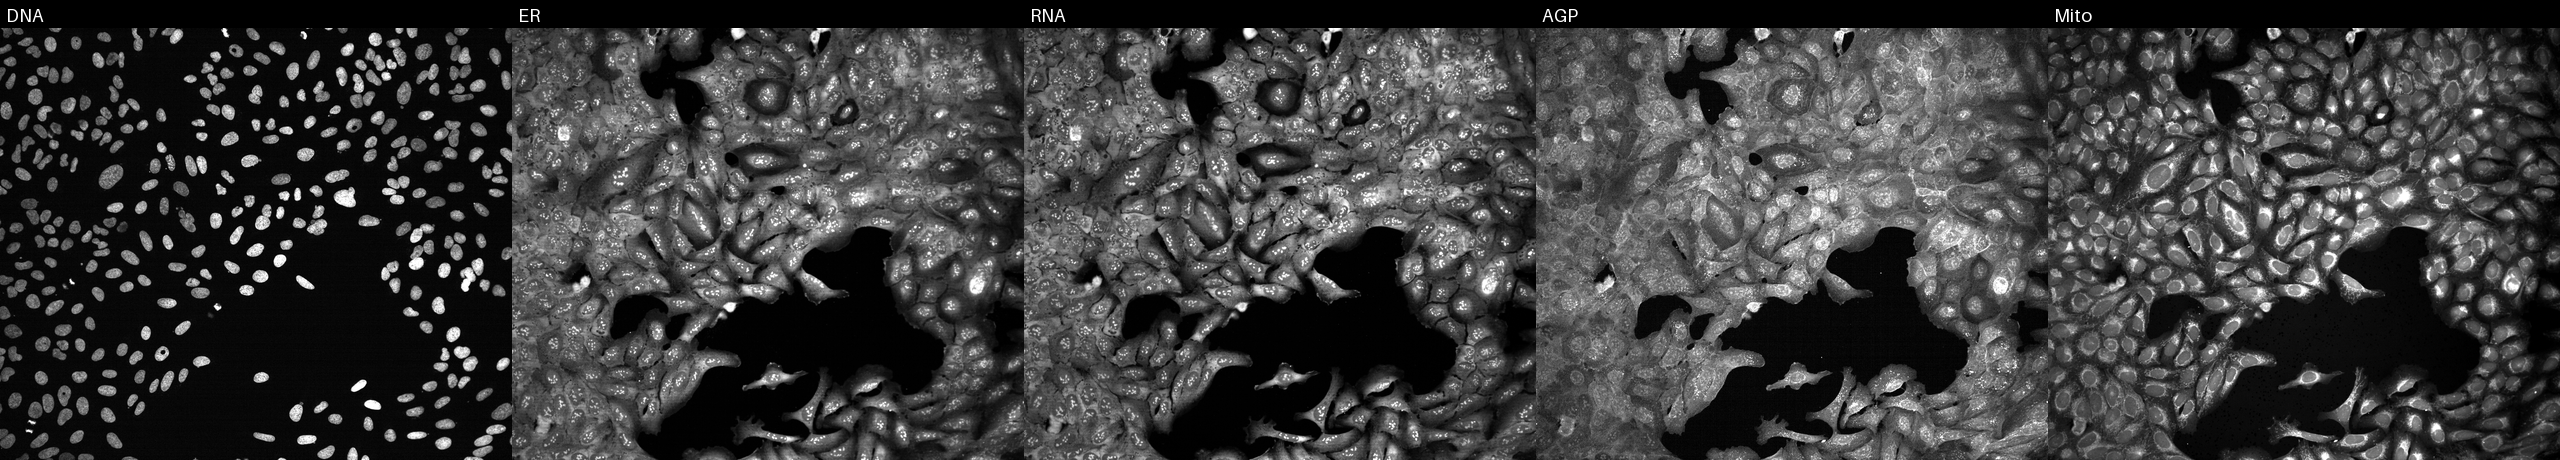
U2OS cells, Cell Painting assay, with ASNSD1 knocked out by CRISPR. From left to right: DNA, ER, RNA, AGP, and Mito. Each panel is percentile-stretched 16-bit fluorescence. Source 13, plate CP-CC9-R5-01, well P04.